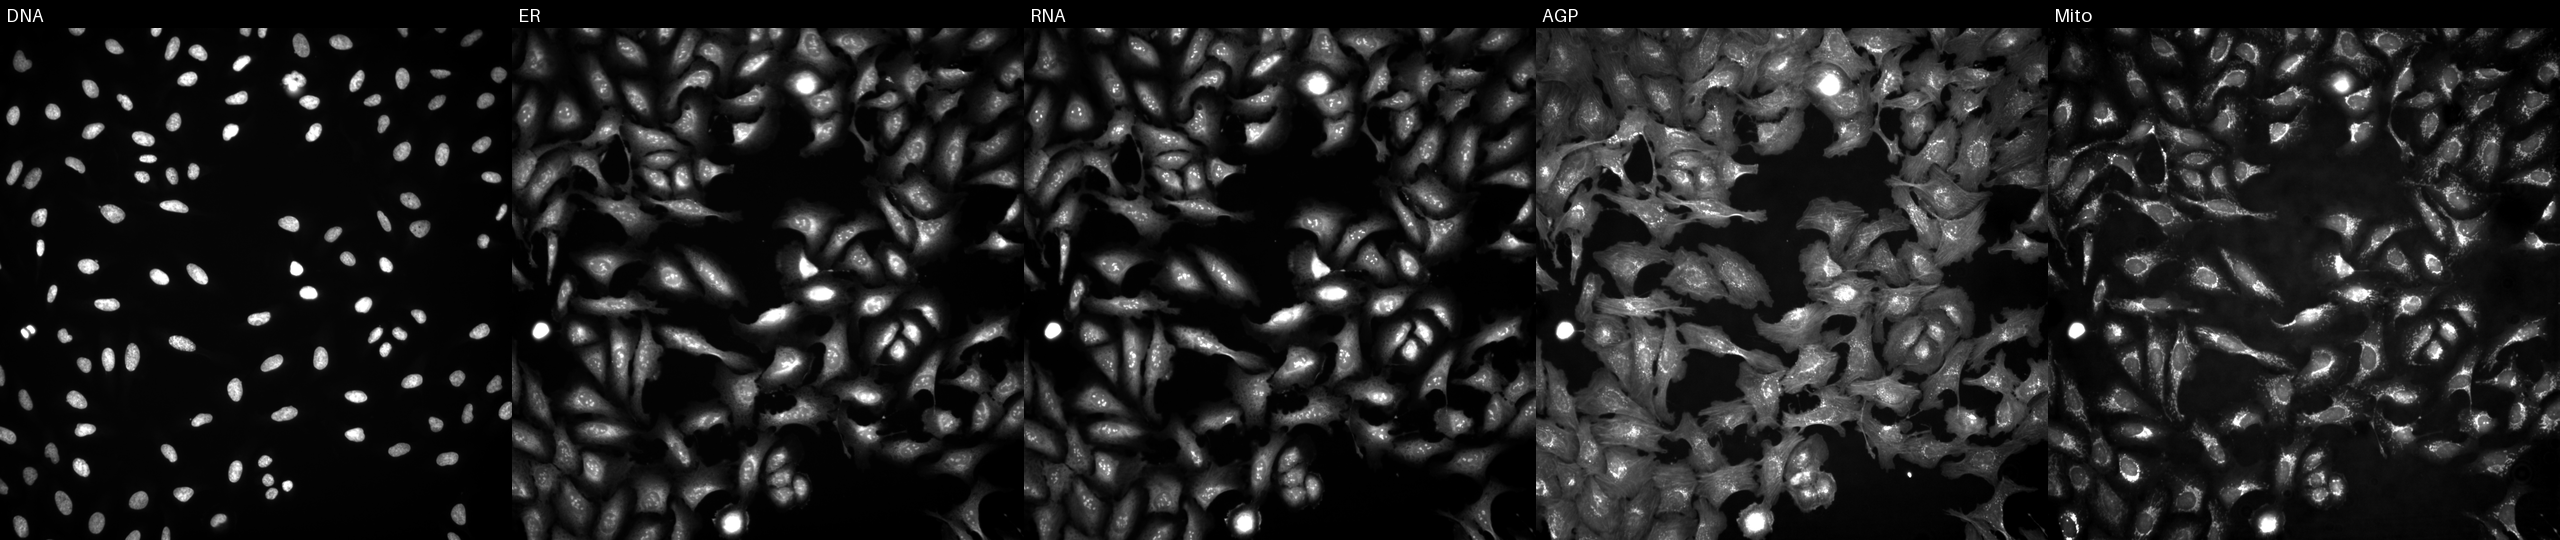
Five-channel Cell Painting image of U2OS cells with STK32C overexpressed (ORF). From left to right: DNA, ER, RNA, AGP, and Mito. Source 4, plate BR00123945, well F12.